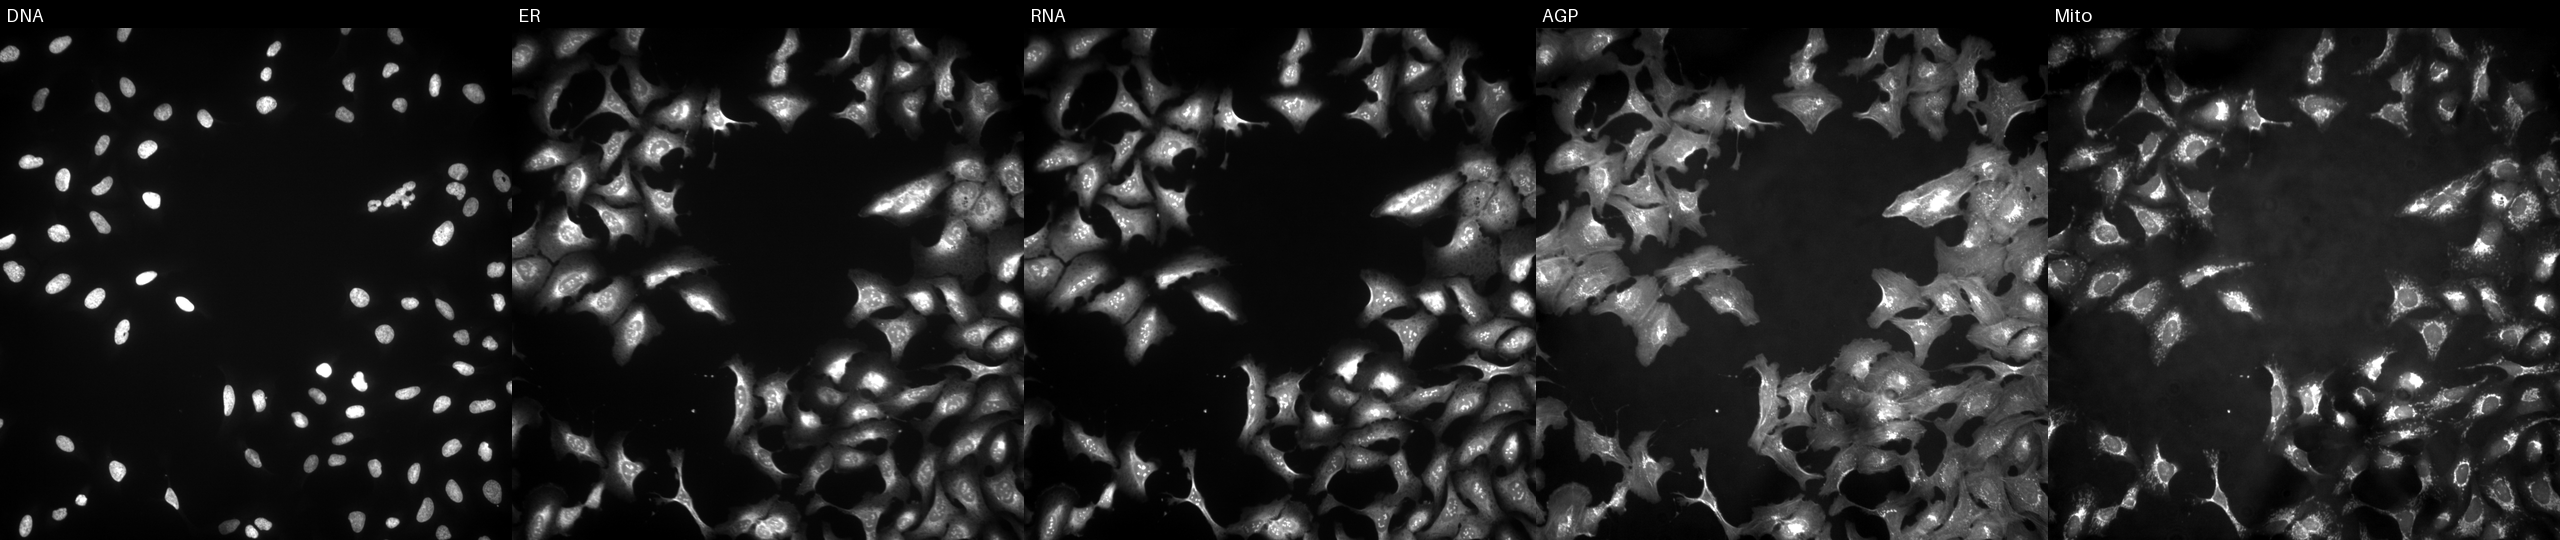
From left to right: Hoechst 33342, concanavalin A, SYTO 14, phalloidin and WGA, MitoTracker. U2OS osteosarcoma cells with UFSP2 overexpressed (ORF). Cell Painting assay, JUMP-CP dataset.